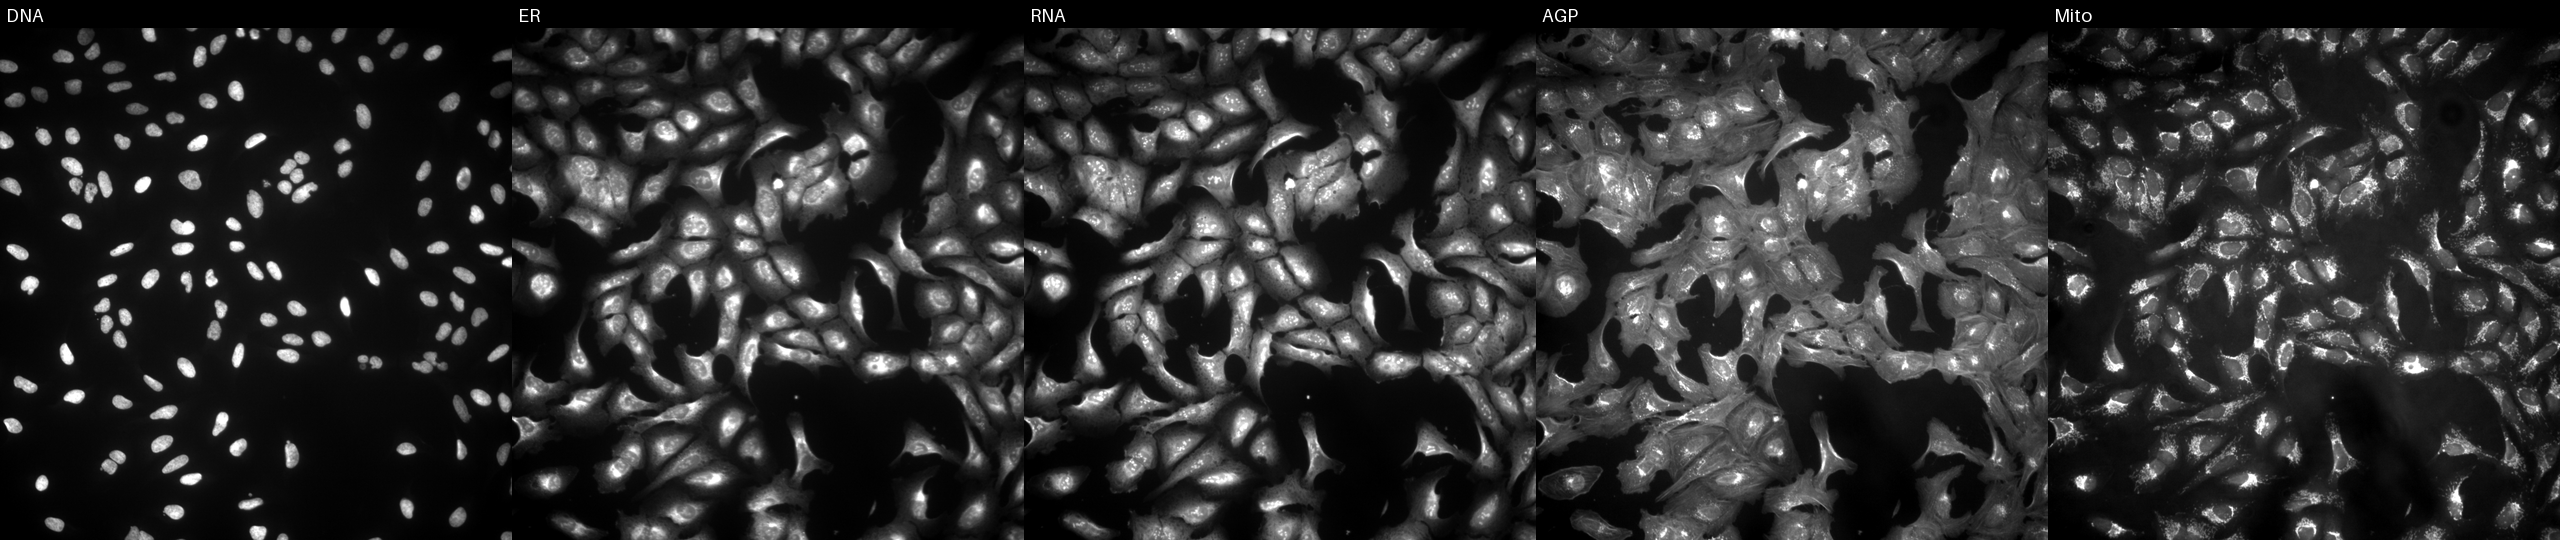
High-content fluorescence microscopy (Cell Painting). Cell line: U2OS. Perturbation: overexpressing CTSD via ORF transduction (JUMP id JCP2022_900364). The five panels, left to right, show DNA, ER, RNA, AGP, and Mito.